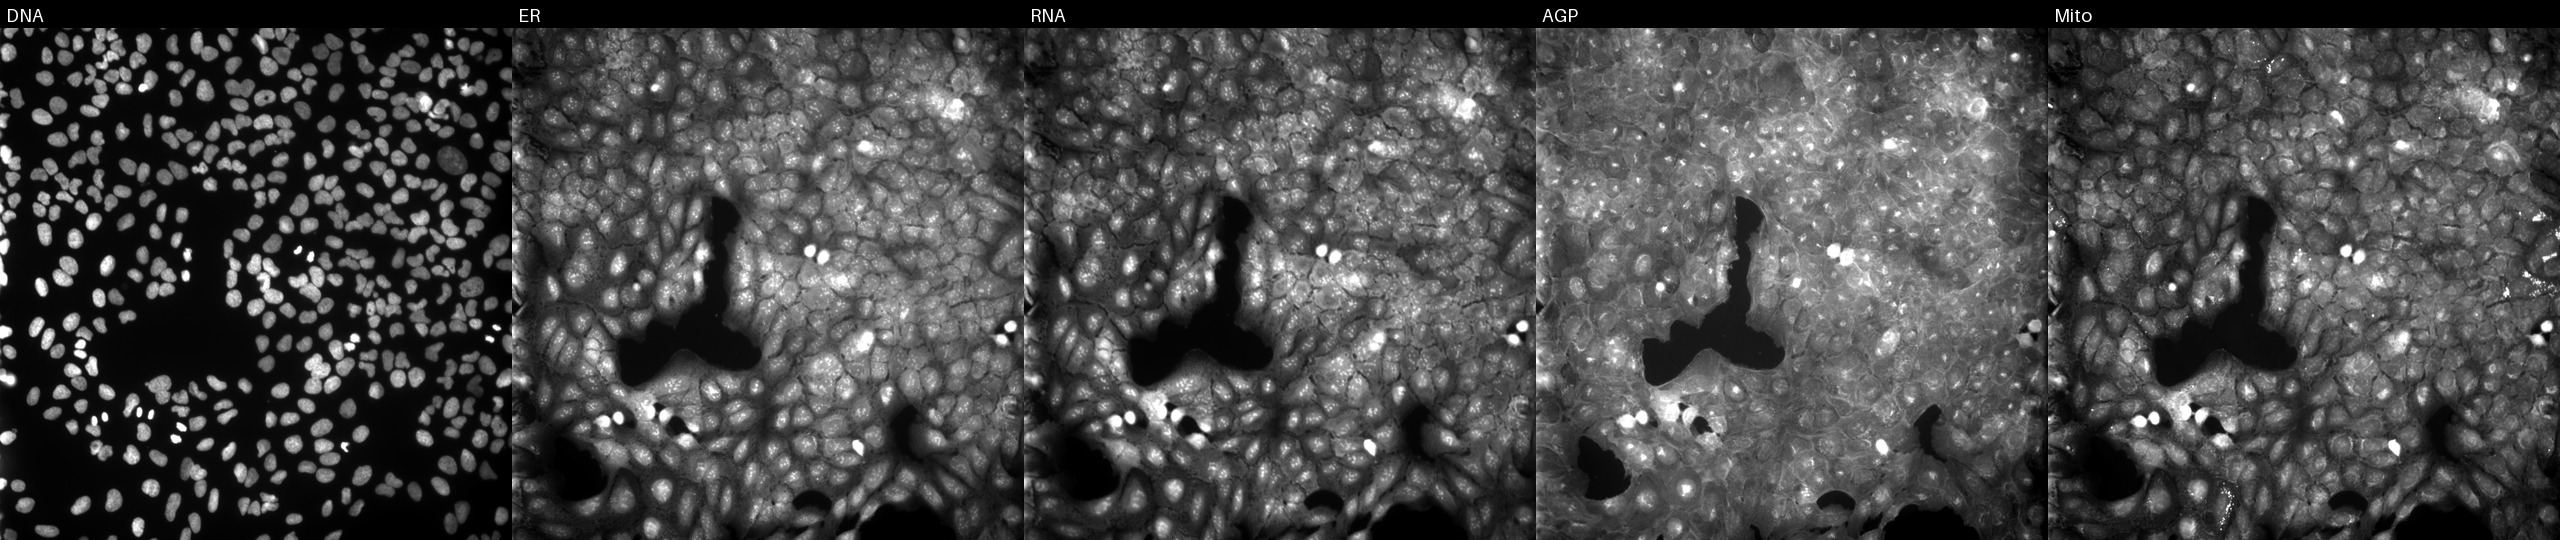
Five-channel Cell Painting image of U2OS cells perturbed with a small-molecule compound (InChIKey GXCMWRBENQNUDF-UHFFFAOYSA-N). The five panels, left to right, show Hoechst 33342, concanavalin A, SYTO 14, phalloidin and WGA, MitoTracker. Source 9, plate GR00003382, well L19.